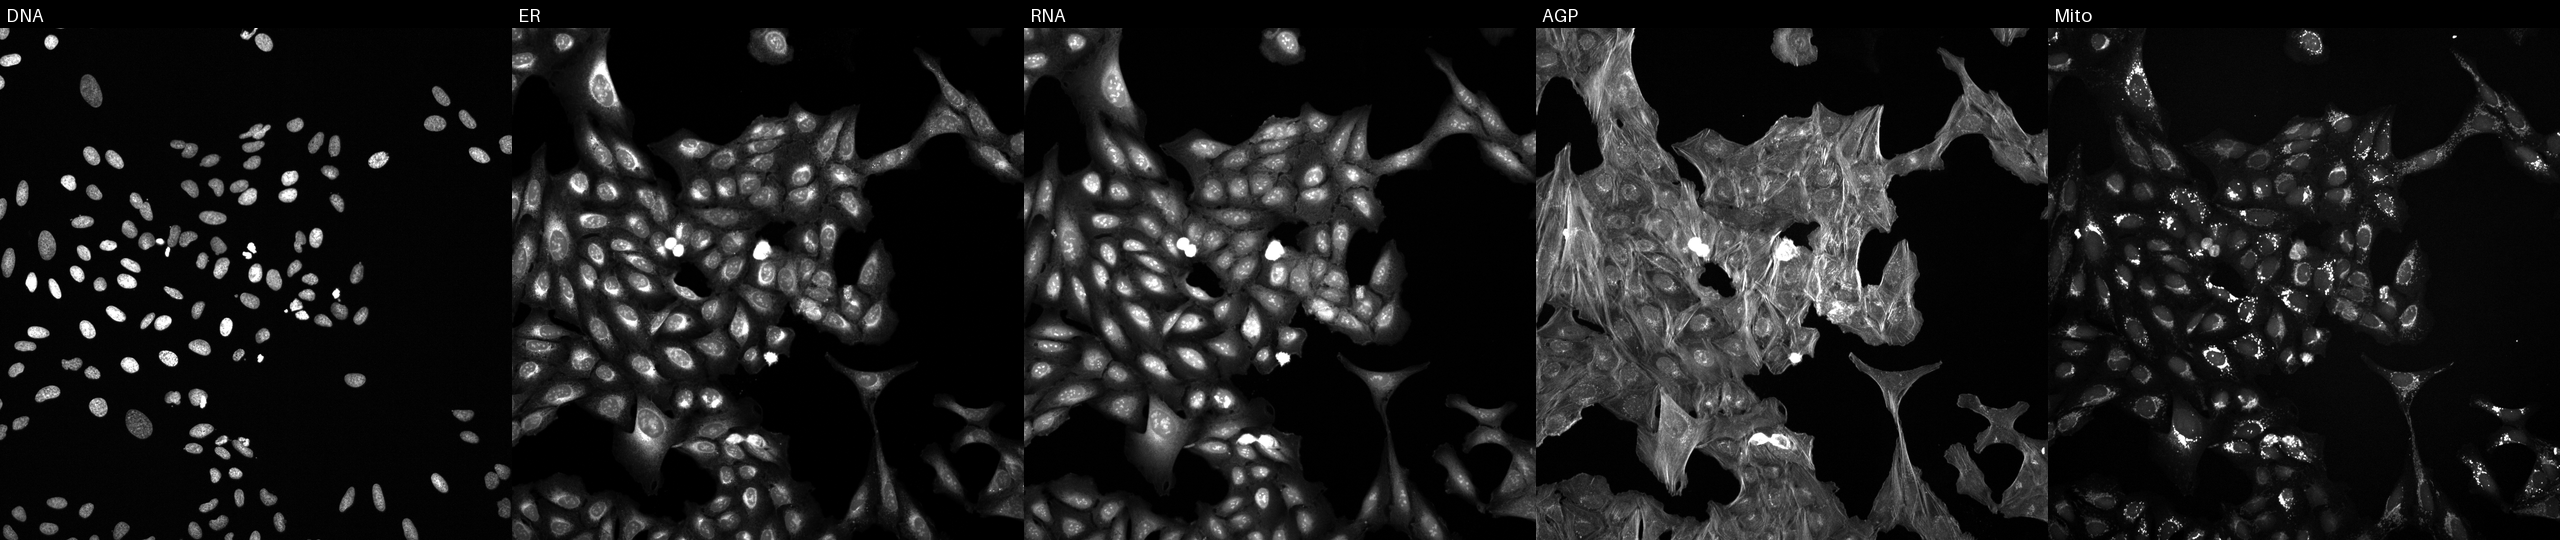
This image strip shows the five Cell Painting channels for a single field of U2OS cells treated with a small-molecule compound [SMILES: CC(=O)NC(CS)C(=O)O]. The five panels, left to right, show Hoechst 33342, concanavalin A, SYTO 14, phalloidin and WGA, MitoTracker. Source 6, plate 110000293081, well A10.